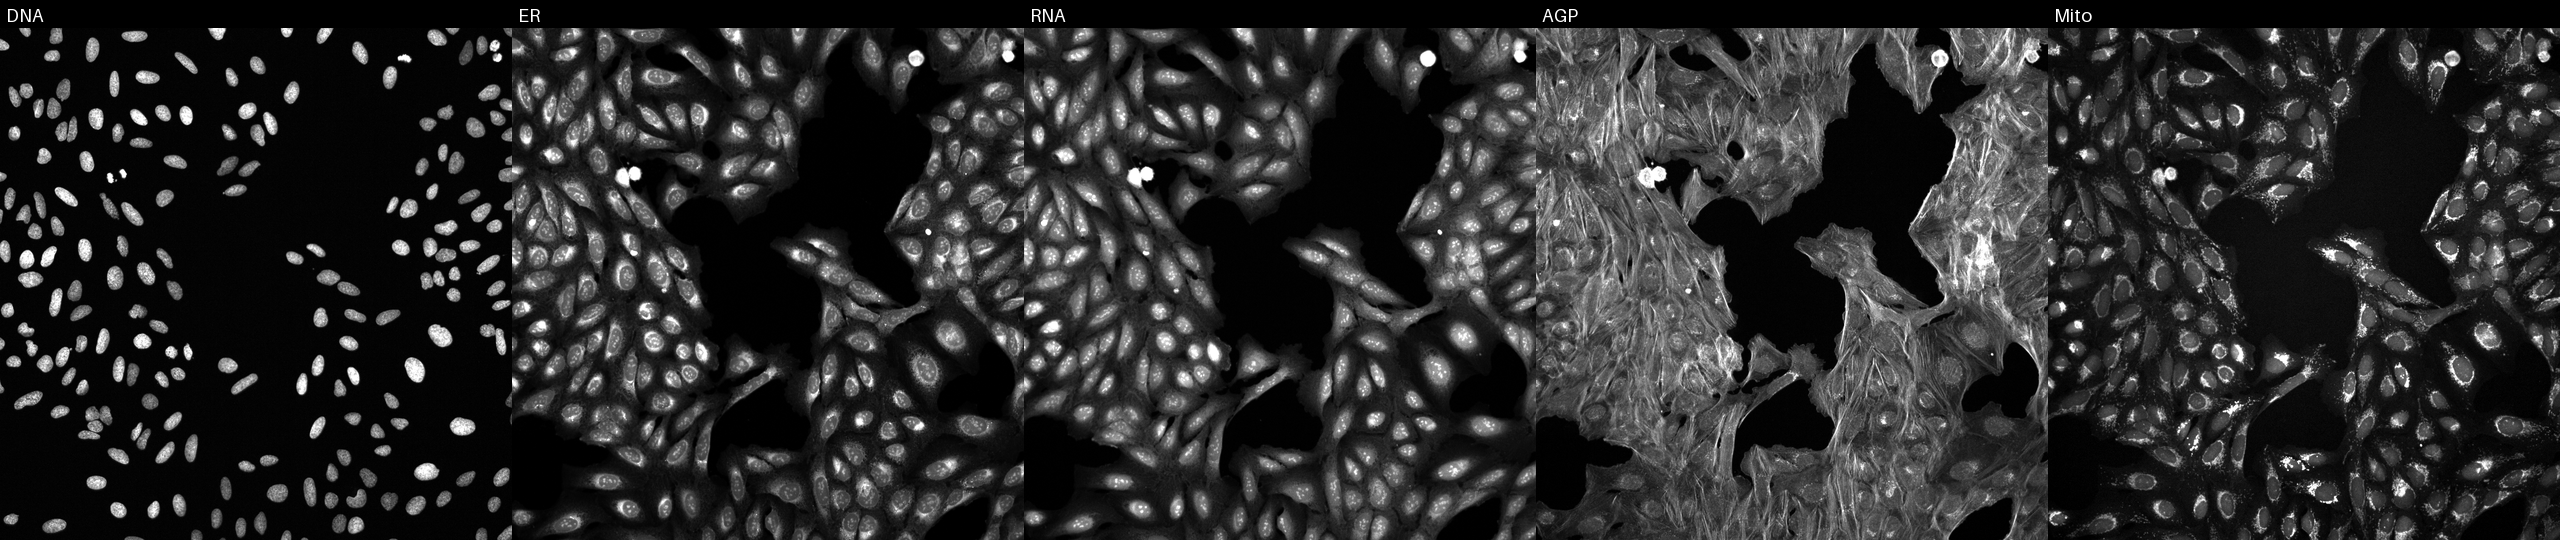
JUMP Cell Painting — COMPOUND plate. U2OS cells exposed to DMSO alone as a negative control (JUMP id JCP2022_033924). Panels show, left to right, DNA, ER, RNA, AGP, and Mito. Source 6, plate 110000293083, well C02.